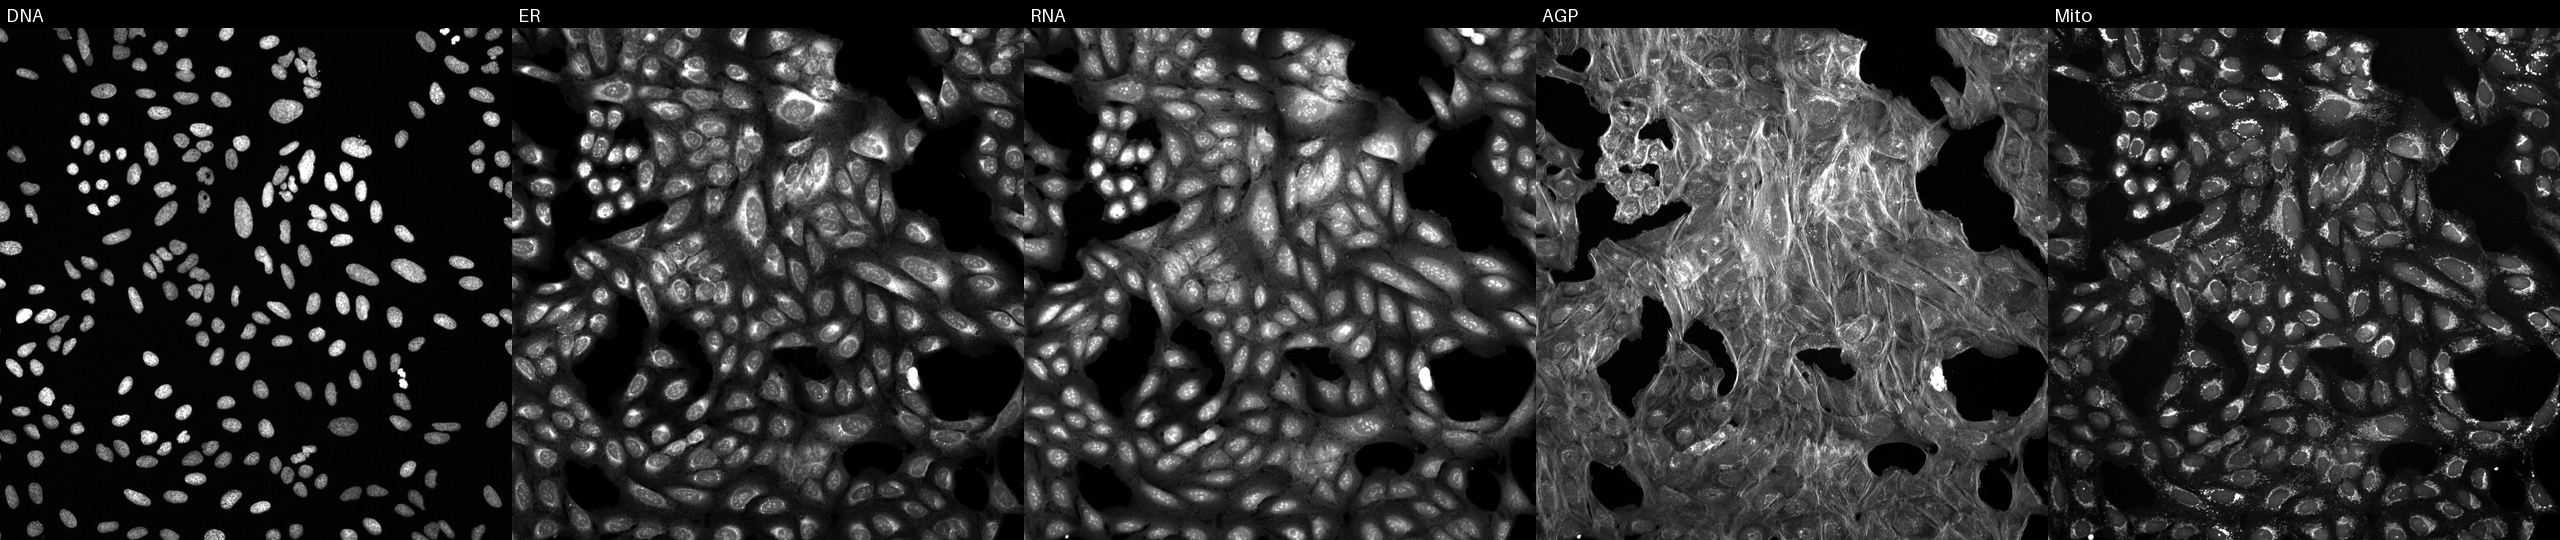
Five-channel Cell Painting image of U2OS cells treated with a small-molecule compound (InChIKey CNFJQRYOZISEMO-UHFFFAOYSA-N) (JUMP id JCP2022_012245). Panels show, left to right, DNA, ER, RNA, AGP, and Mito.